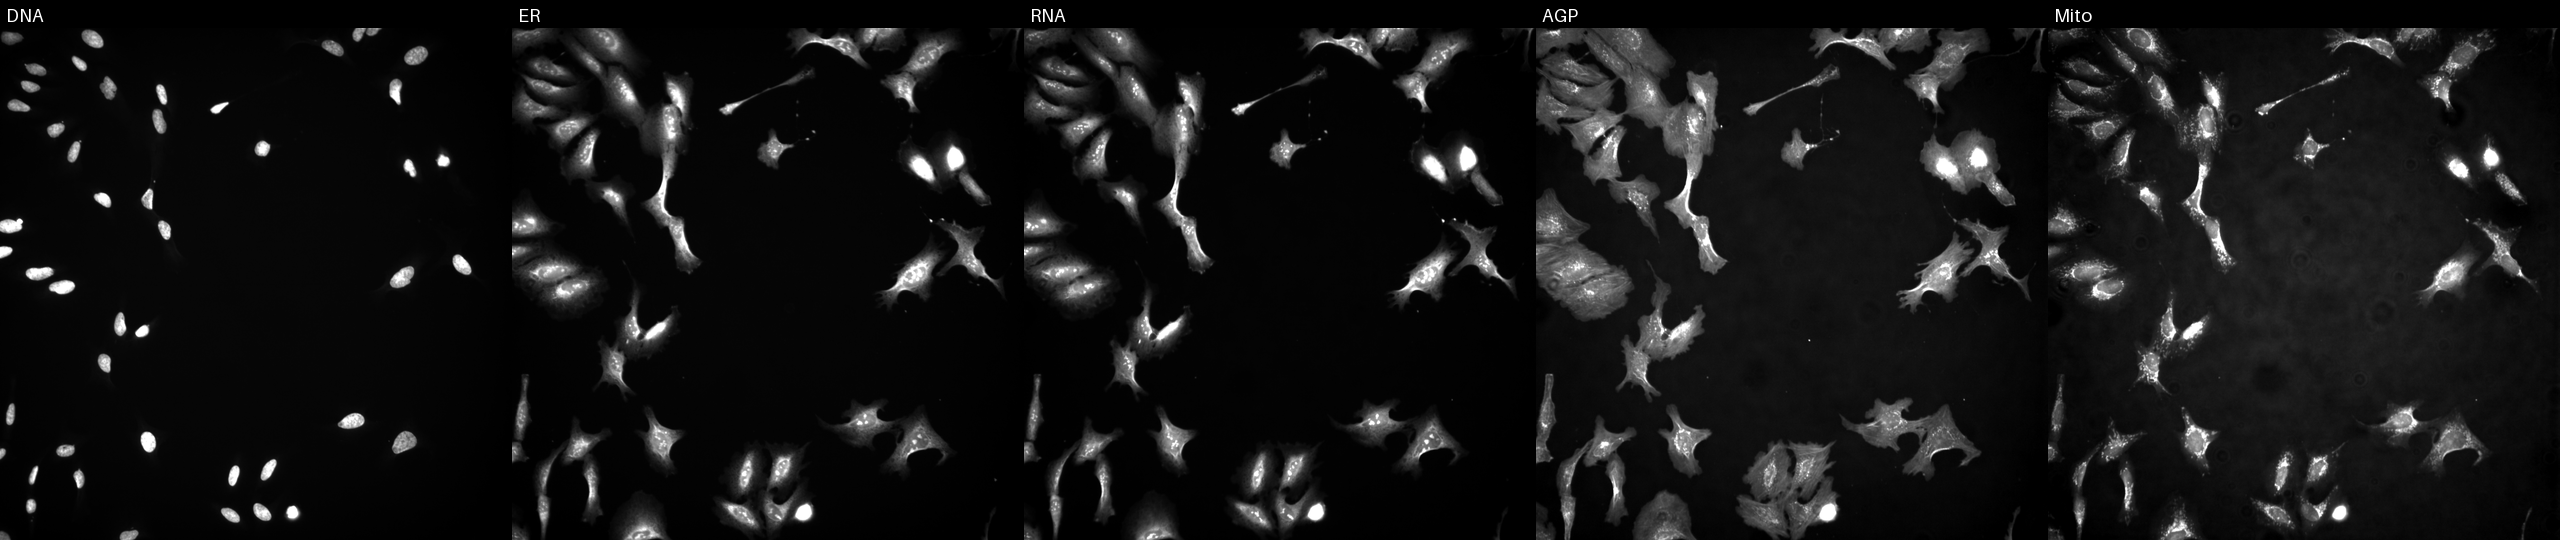
High-content fluorescence microscopy (Cell Painting). Cell line: U2OS. Perturbation: with PIP5K1B overexpressed (ORF). The five panels, left to right, show DNA (nuclei); ER (endoplasmic reticulum); RNA (nucleoli and cytoplasmic RNA); AGP (actin cytoskeleton, Golgi, and plasma membrane); Mito (mitochondria).